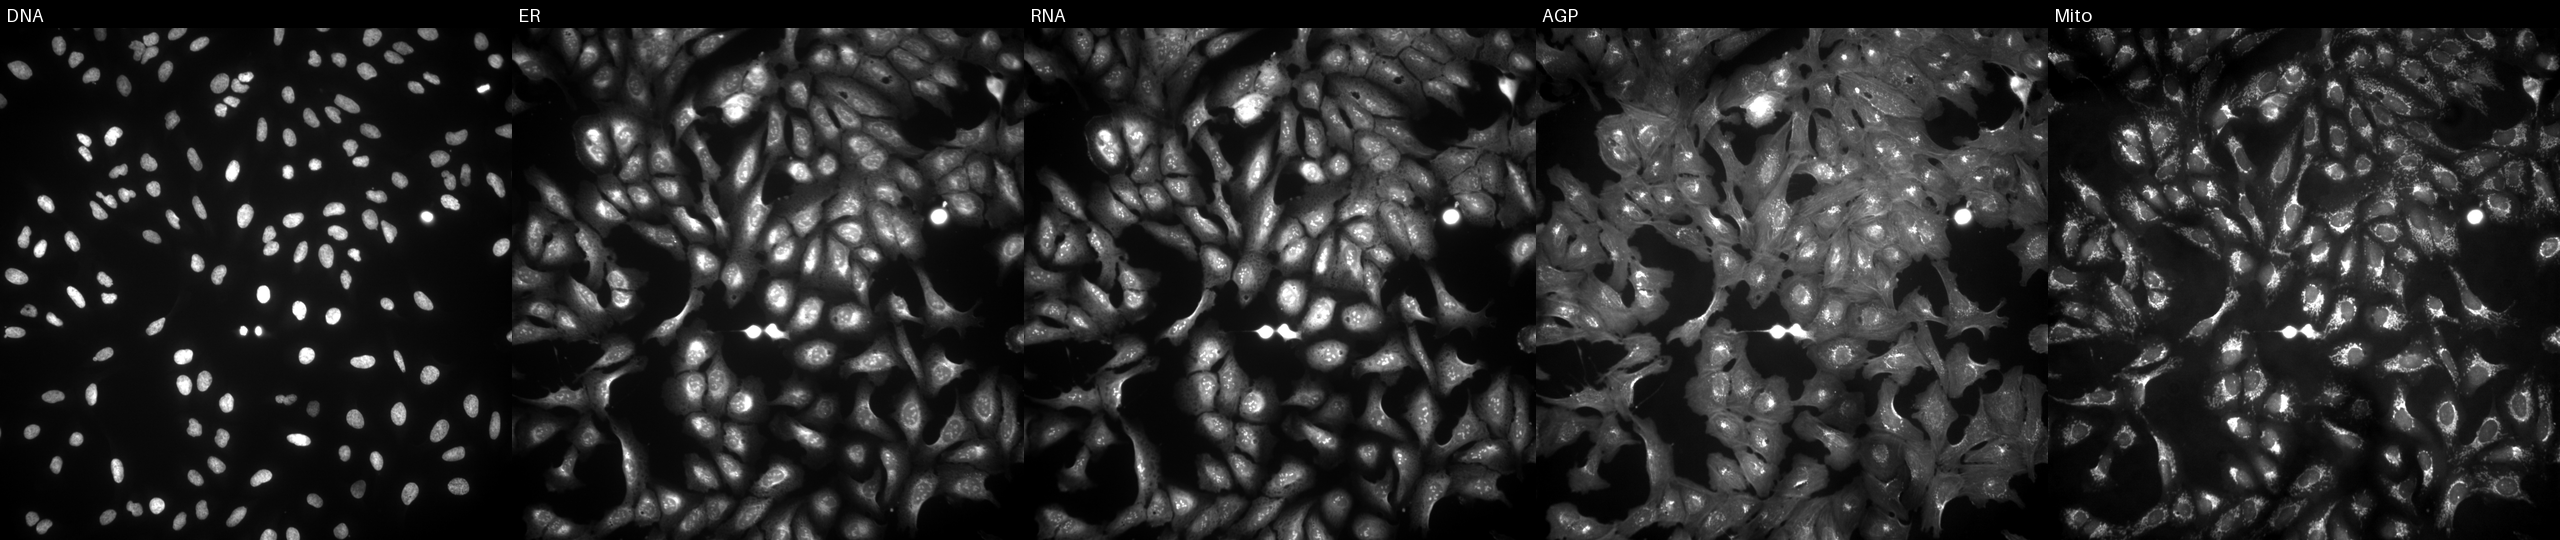
Five-channel Cell Painting image of U2OS cells with PSTPIP1 overexpressed (ORF) (JUMP id JCP2022_906870). The five panels, left to right, show DNA, ER, RNA, AGP, and Mito. Source 4, plate BR00123506, well B12.